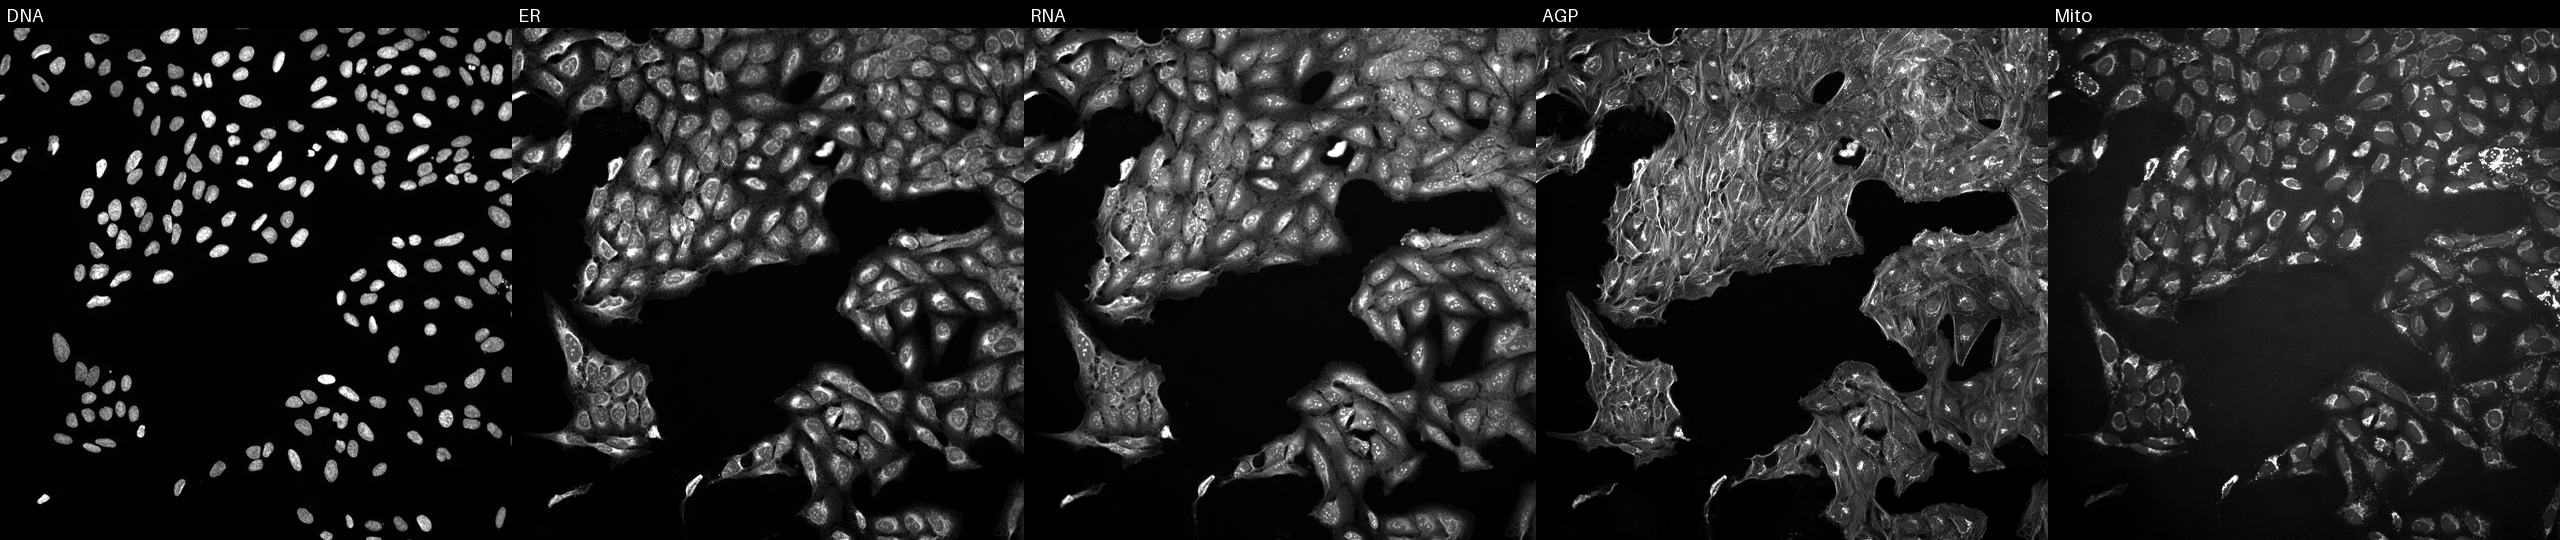
This image strip shows the five Cell Painting channels for a single field of U2OS cells perturbed with a small-molecule compound (InChIKey MTVIKDHWXDFURZ-UHFFFAOYSA-N). From left to right: DNA (nuclei); ER (endoplasmic reticulum); RNA (nucleoli and cytoplasmic RNA); AGP (actin cytoskeleton, Golgi, and plasma membrane); Mito (mitochondria).